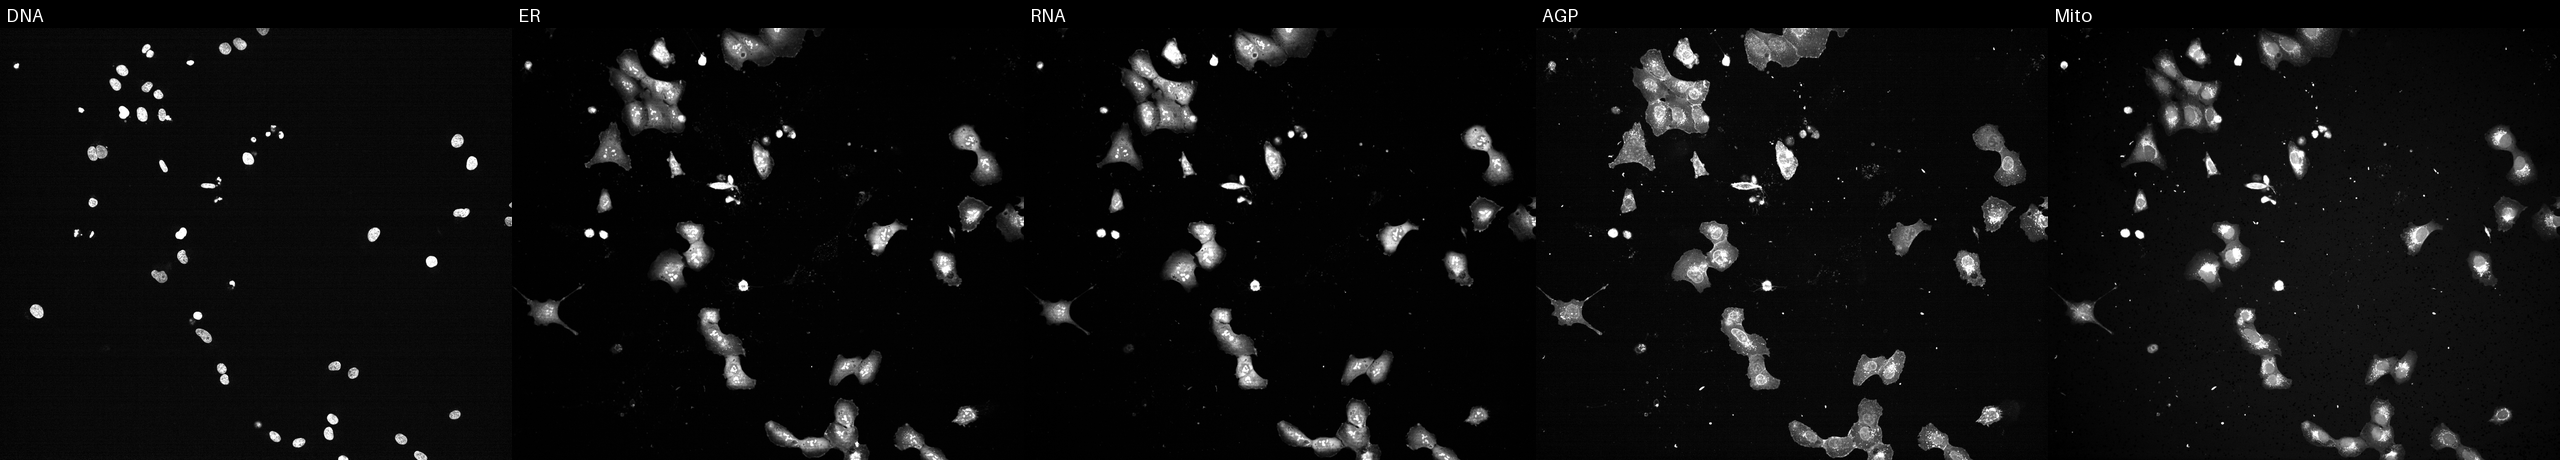
Panels show, left to right, Hoechst 33342, concanavalin A, SYTO 14, phalloidin and WGA, MitoTracker. U2OS osteosarcoma cells with POLR2A knocked out by CRISPR (JUMP id JCP2022_805342). Cell Painting assay, JUMP-CP dataset. Source 13, plate CP-CC9-R1-01, well B15.